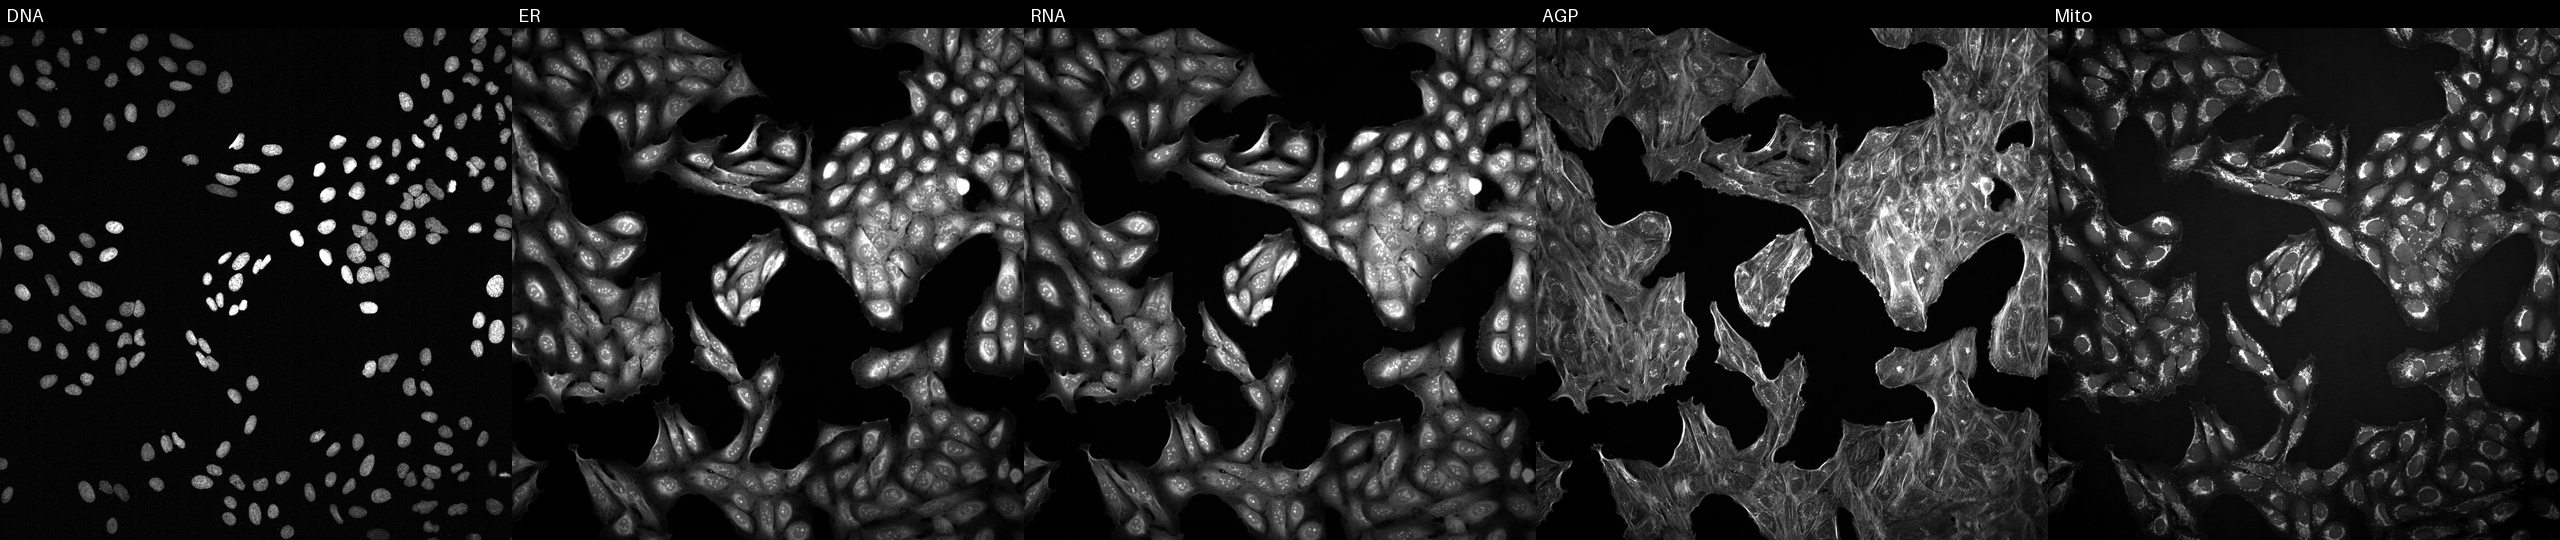
This image strip shows the five Cell Painting channels for a single field of U2OS cells exposed to DMSO alone as a negative control (JUMP id JCP2022_033924). From left to right: DNA (nuclei); ER (endoplasmic reticulum); RNA (nucleoli and cytoplasmic RNA); AGP (actin cytoskeleton, Golgi, and plasma membrane); Mito (mitochondria). Source 2, plate 1053600674, well N19.